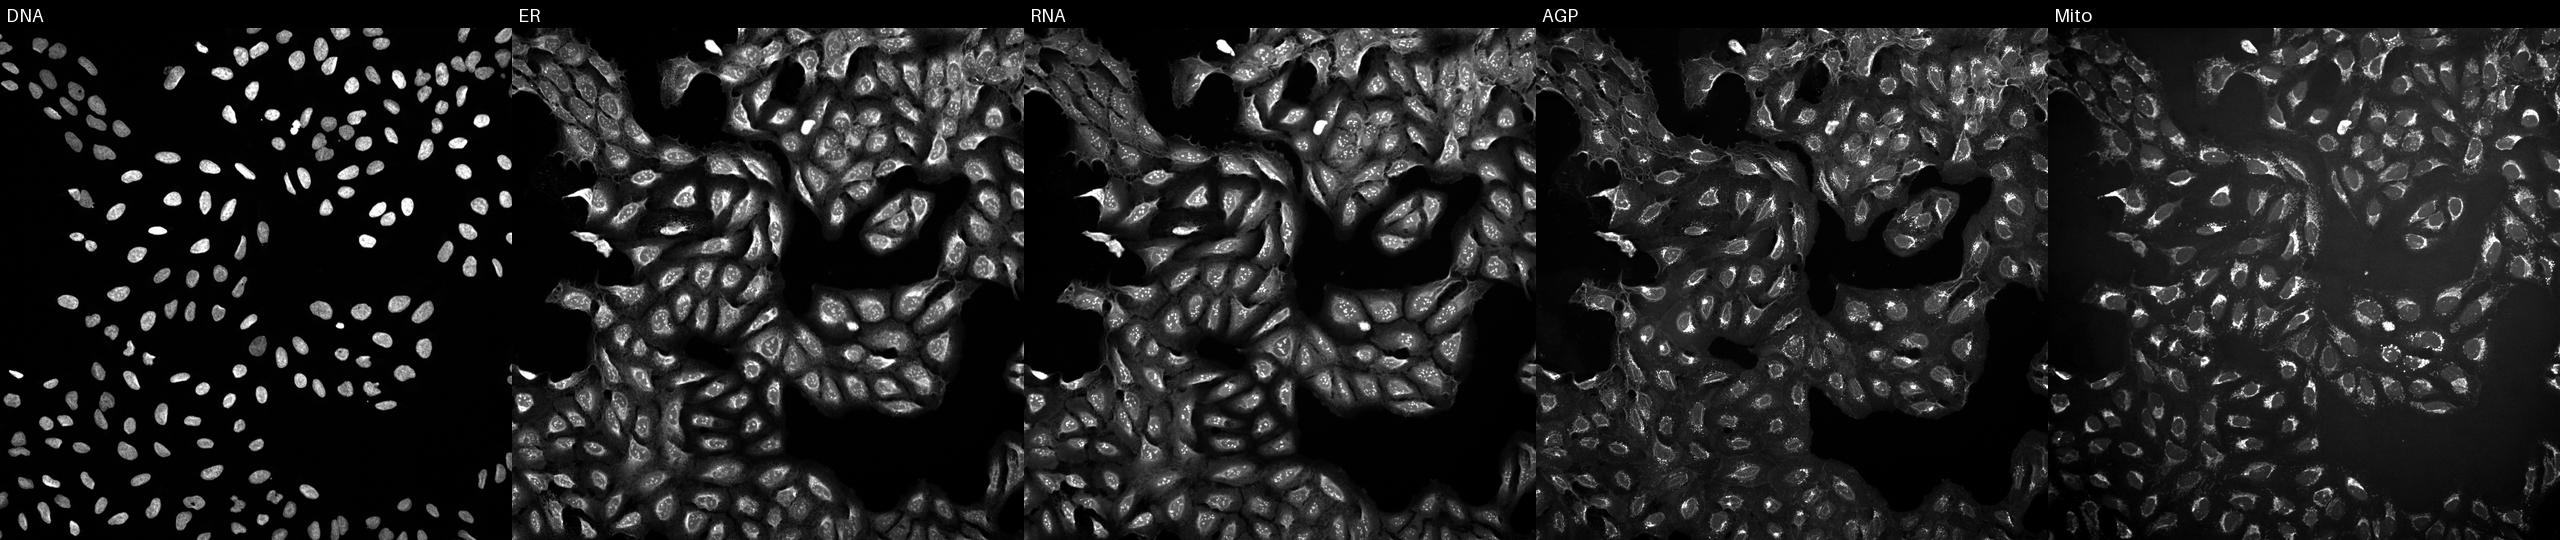
From left to right: Hoechst 33342, concanavalin A, SYTO 14, phalloidin and WGA, MitoTracker. U2OS osteosarcoma cells treated with a small-molecule compound (InChIKey WATNXVHKRRTUFK-UHFFFAOYSA-N) (JUMP id JCP2022_097564). Cell Painting assay, JUMP-CP dataset.